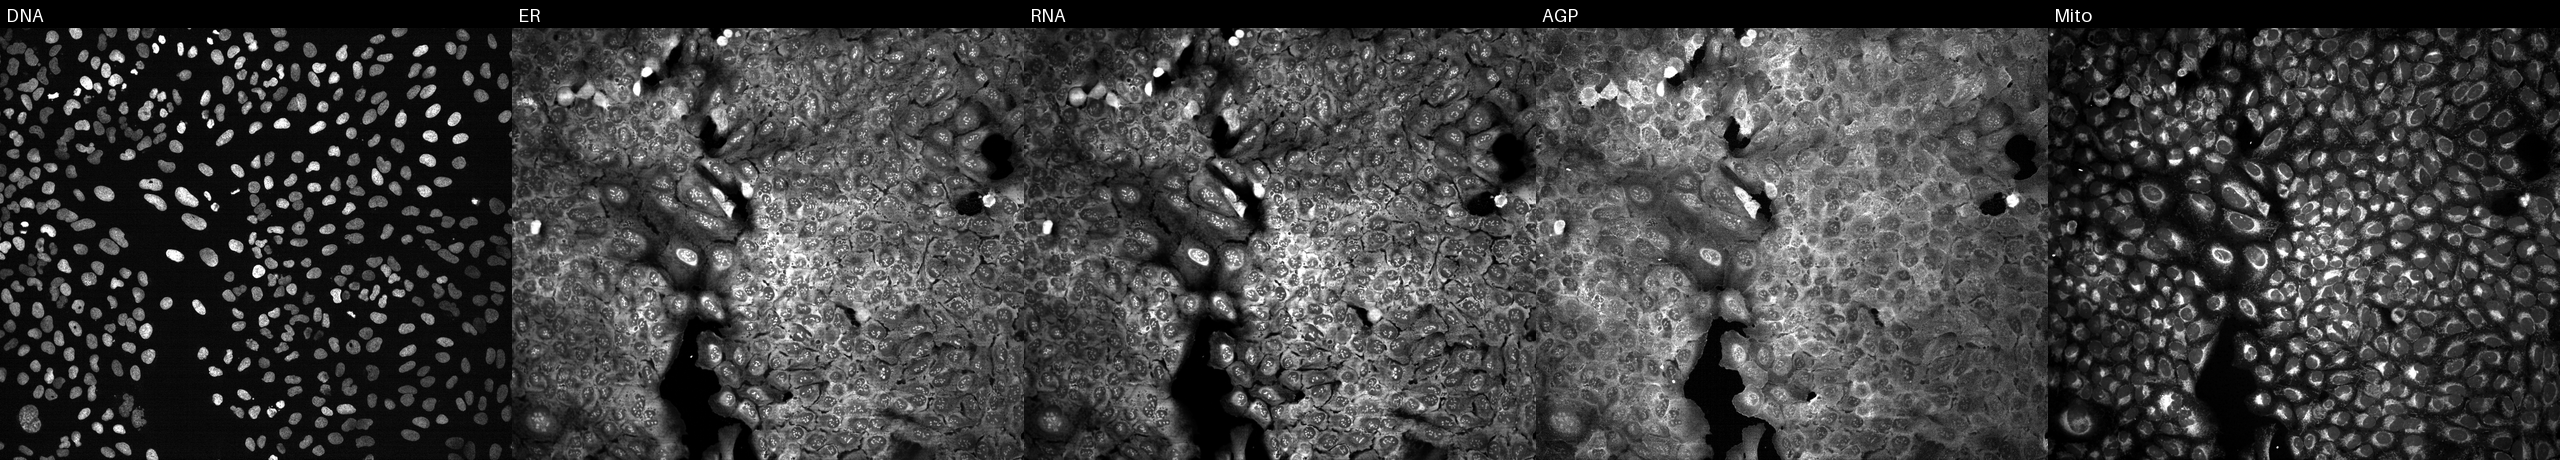
U2OS cells, Cell Painting assay, with MLH3 knocked out by CRISPR (JUMP id JCP2022_804194). From left to right: DNA, ER, RNA, AGP, and Mito. Each panel is percentile-stretched 16-bit fluorescence.